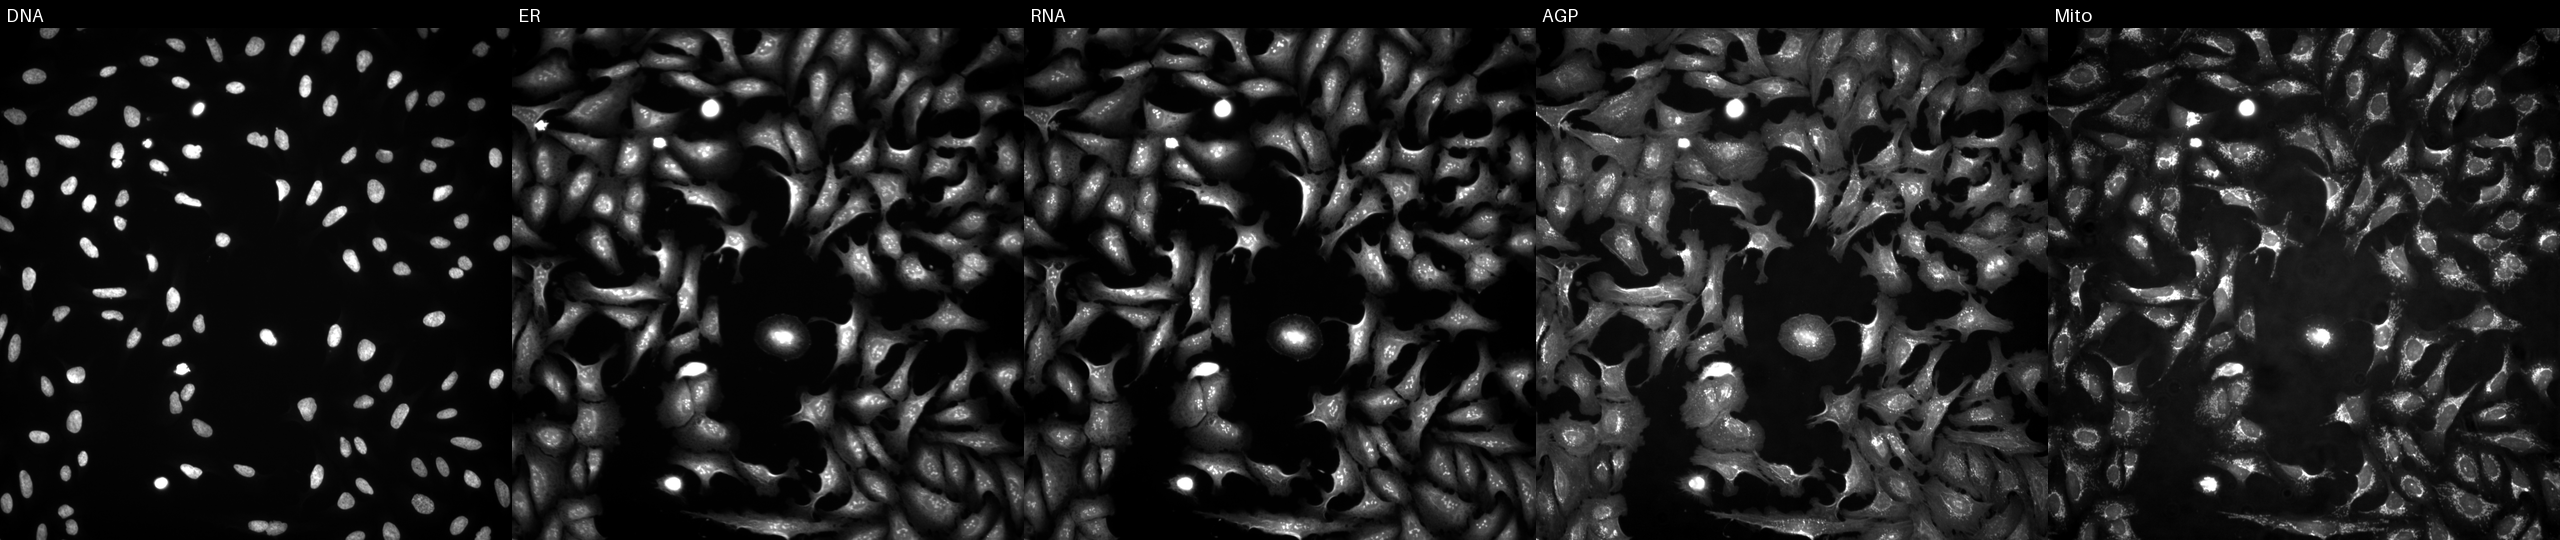
JUMP Cell Painting — ORF plate. U2OS cells transduced with an ORF construct for IDH3B (JUMP id JCP2022_900766). Panels show, left to right, DNA, ER, RNA, AGP, and Mito.